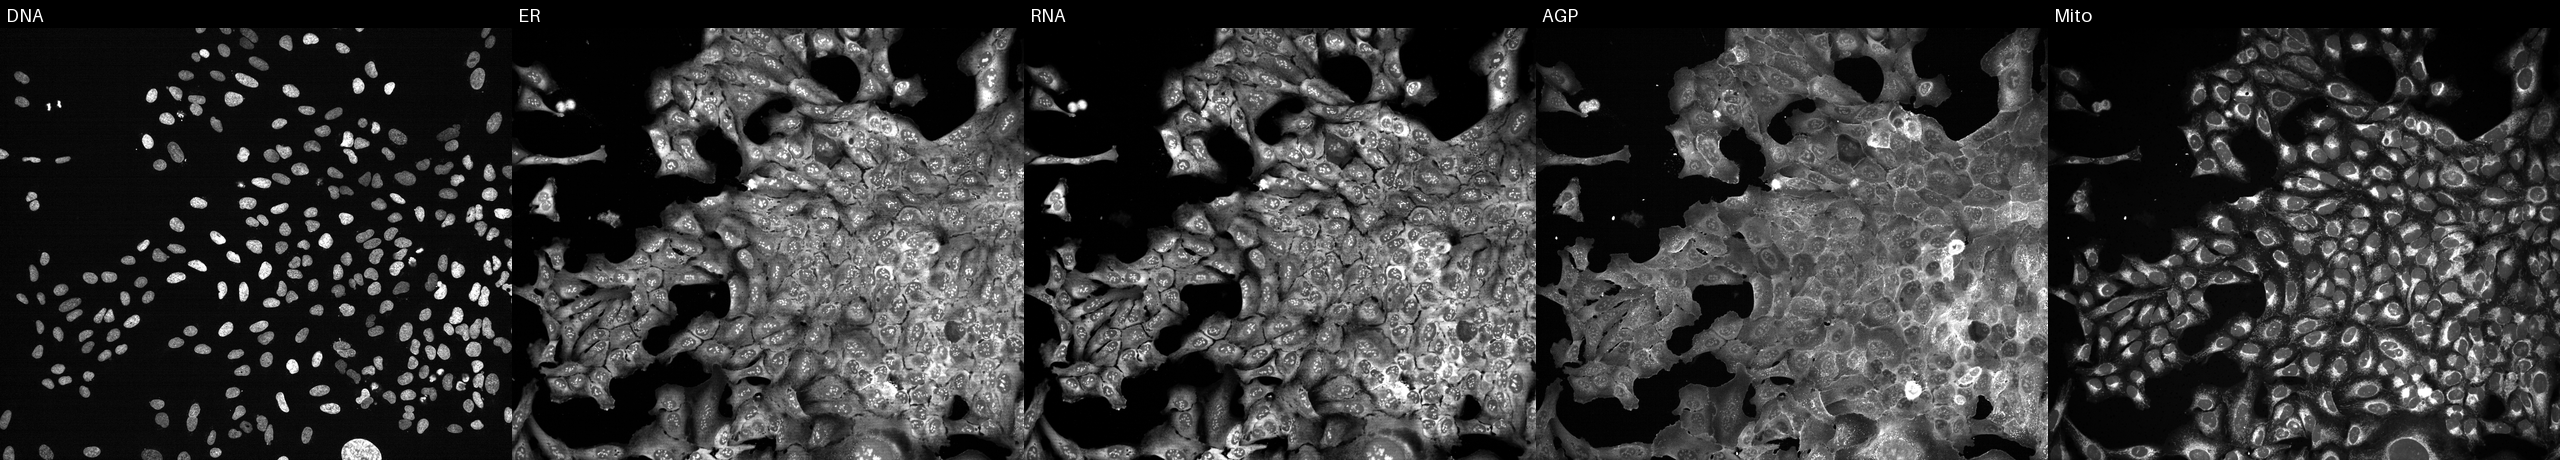
Panels show, left to right, DNA, ER, RNA, AGP, and Mito. U2OS osteosarcoma cells with CEL knocked out by CRISPR (JUMP id JCP2022_801239). Cell Painting assay, JUMP-CP dataset.